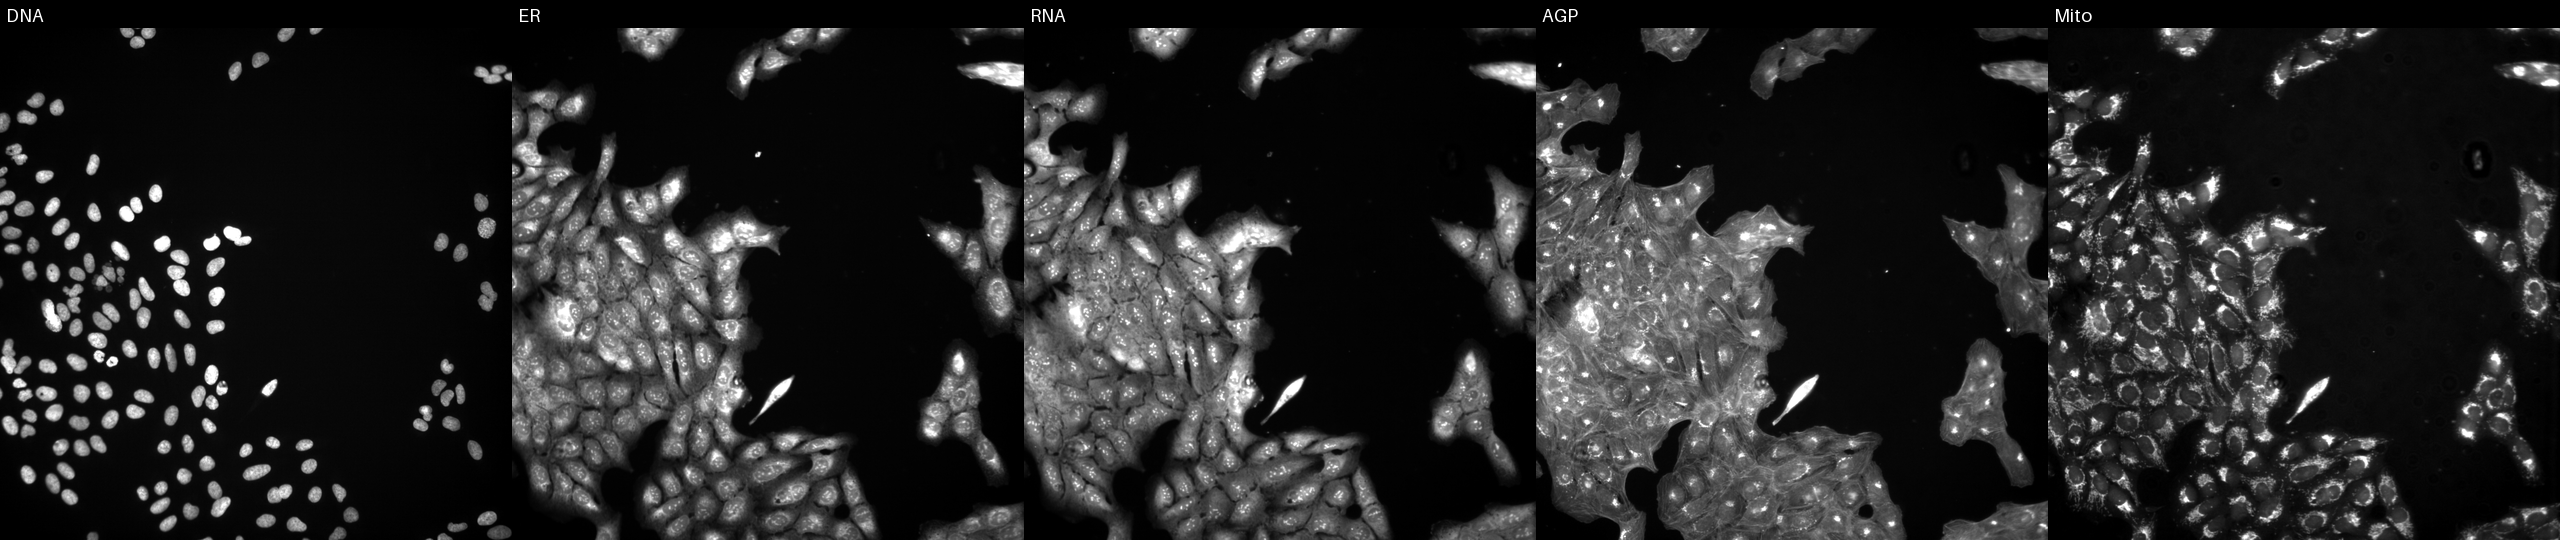
Five-channel Cell Painting image of U2OS cells exposed to the positive-control compound quinidine. From left to right: DNA, ER, RNA, AGP, and Mito. Source 3, plate BR5867a3, well O01.